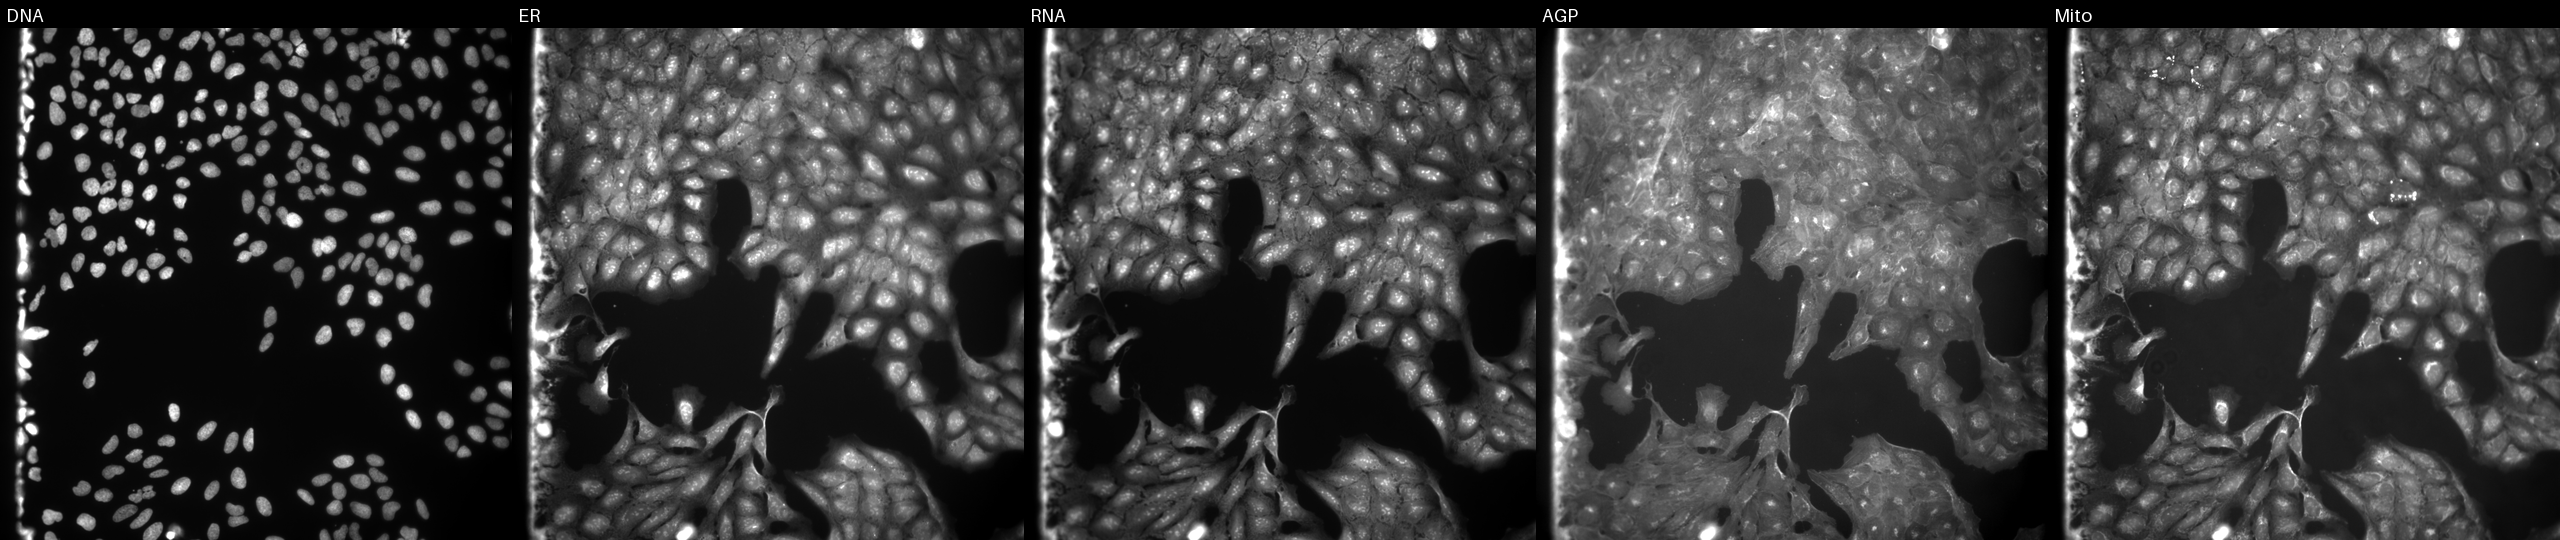
JUMP Cell Painting — COMPOUND plate. U2OS cells perturbed with a small-molecule compound (InChIKey OBKVEGSZDNHKMF-UHFFFAOYSA-N) [SMILES: CN1CCN(c2ccc(C=C3Sc4ccccc4C3=O)cc2[N+](=O)[O-])CC1]. From left to right: Hoechst 33342, concanavalin A, SYTO 14, phalloidin and WGA, MitoTracker. Source 9, plate GR00003381, well H05.